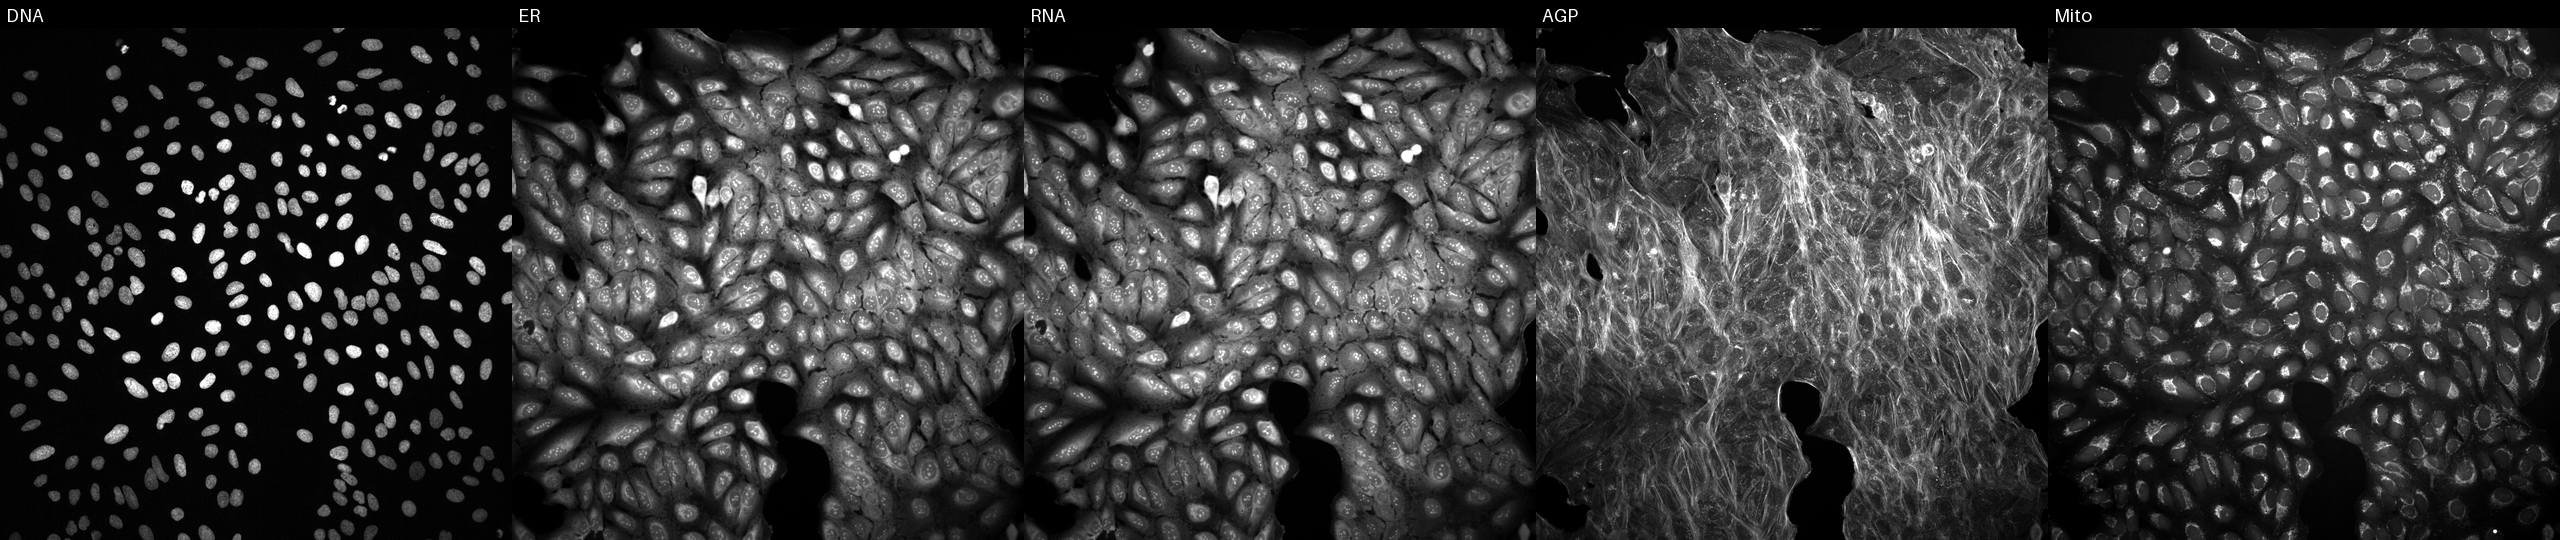
The five panels, left to right, show Hoechst 33342, concanavalin A, SYTO 14, phalloidin and WGA, MitoTracker. U2OS osteosarcoma cells perturbed with a small-molecule compound (InChIKey QESQGTFWEQMCMH-UHFFFAOYSA-N) (JUMP id JCP2022_072945). Cell Painting assay, JUMP-CP dataset.